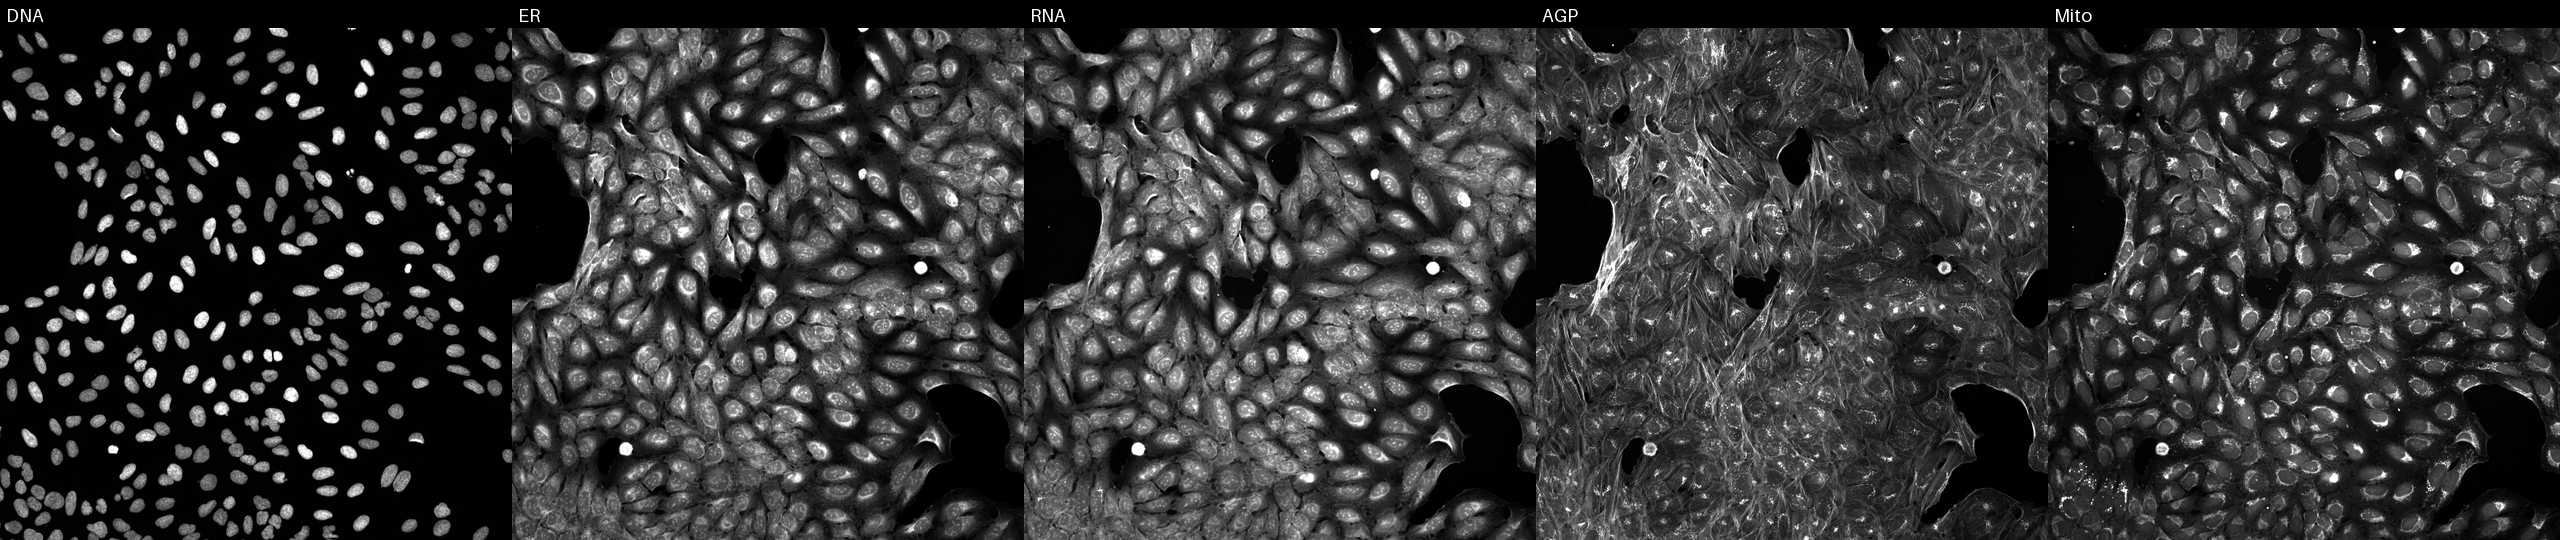
U2OS cells, Cell Painting assay, treated with DMSO vehicle only (negative control) (JUMP id JCP2022_033924). From left to right: Hoechst 33342, concanavalin A, SYTO 14, phalloidin and WGA, MitoTracker. Each panel is percentile-stretched 16-bit fluorescence. Source 5, plate ACPJUM032, well E23.